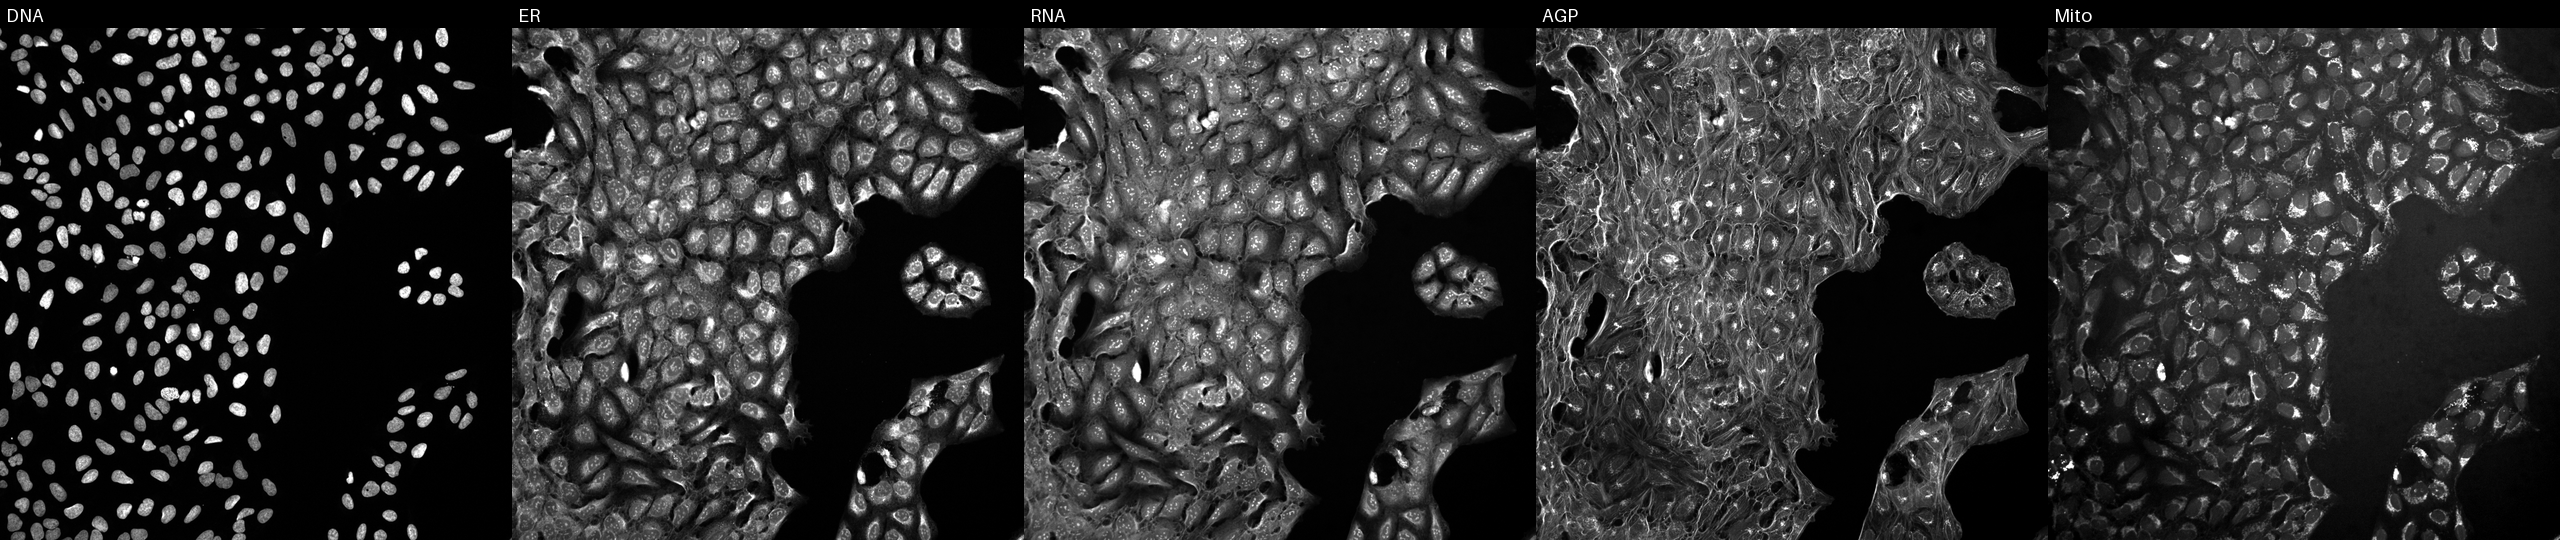
High-content fluorescence microscopy (Cell Painting). Cell line: U2OS. Perturbation: treated with a small-molecule compound (InChIKey RWPBQPISLHWHAW-UHFFFAOYSA-N). The five panels, left to right, show Hoechst 33342, concanavalin A, SYTO 14, phalloidin and WGA, MitoTracker.